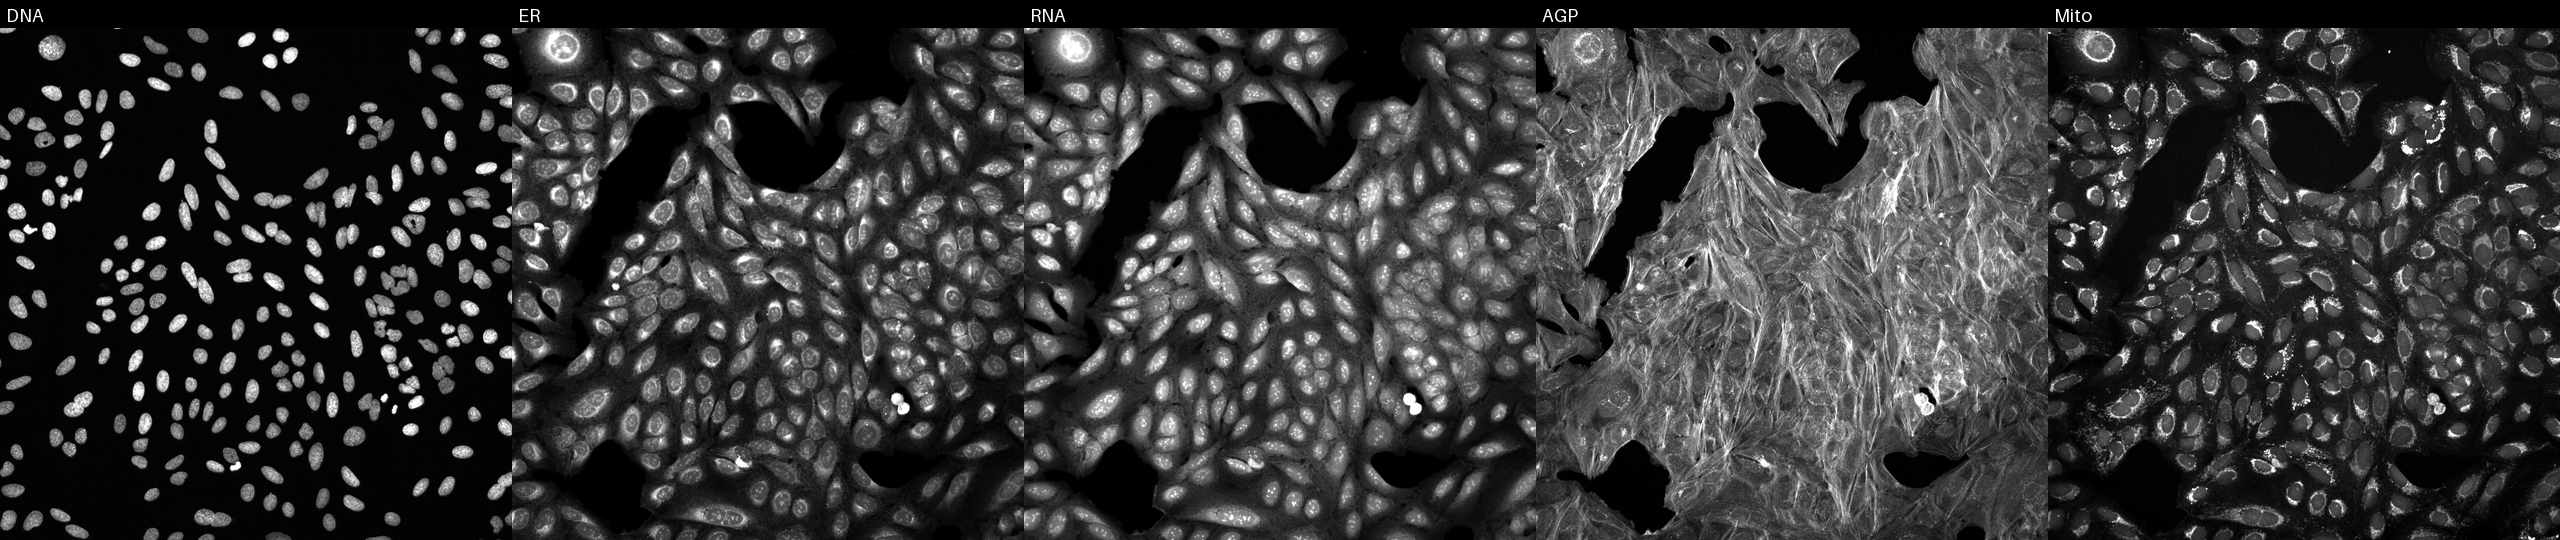
Five-channel Cell Painting image of U2OS cells exposed to a small-molecule compound (InChIKey FMZSSEWPNWPDHB-UHFFFAOYSA-N). The five panels, left to right, show Hoechst 33342, concanavalin A, SYTO 14, phalloidin and WGA, MitoTracker. Source 6, plate 110000293082, well E18.